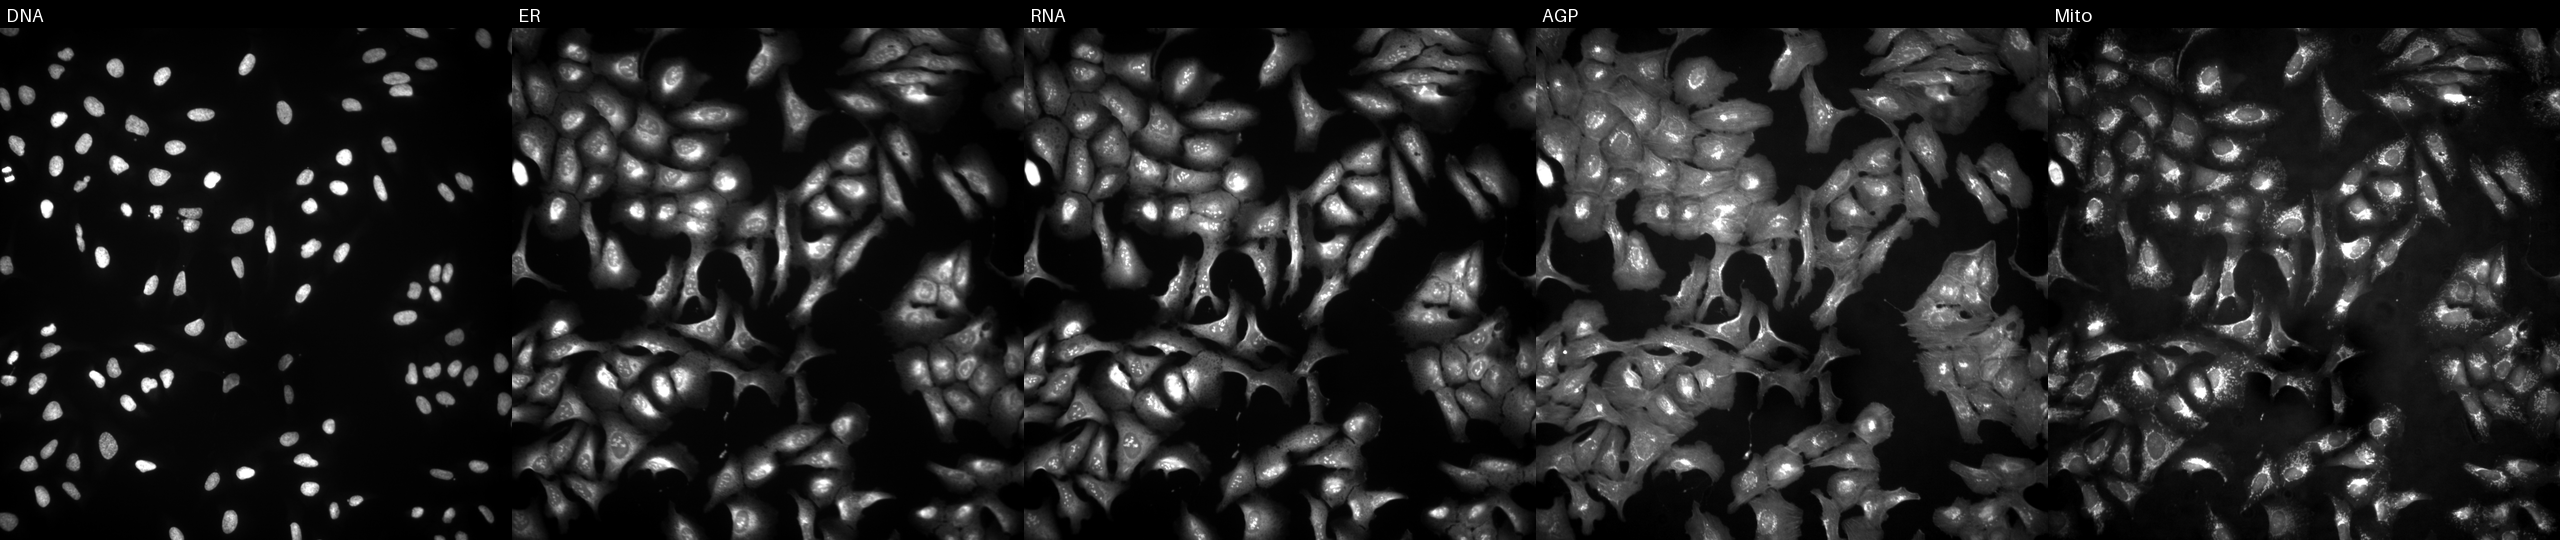
This image strip shows the five Cell Painting channels for a single field of U2OS cells with SPIRE2 overexpressed (ORF) (JUMP id JCP2022_911955). Panels show, left to right, DNA, ER, RNA, AGP, and Mito.